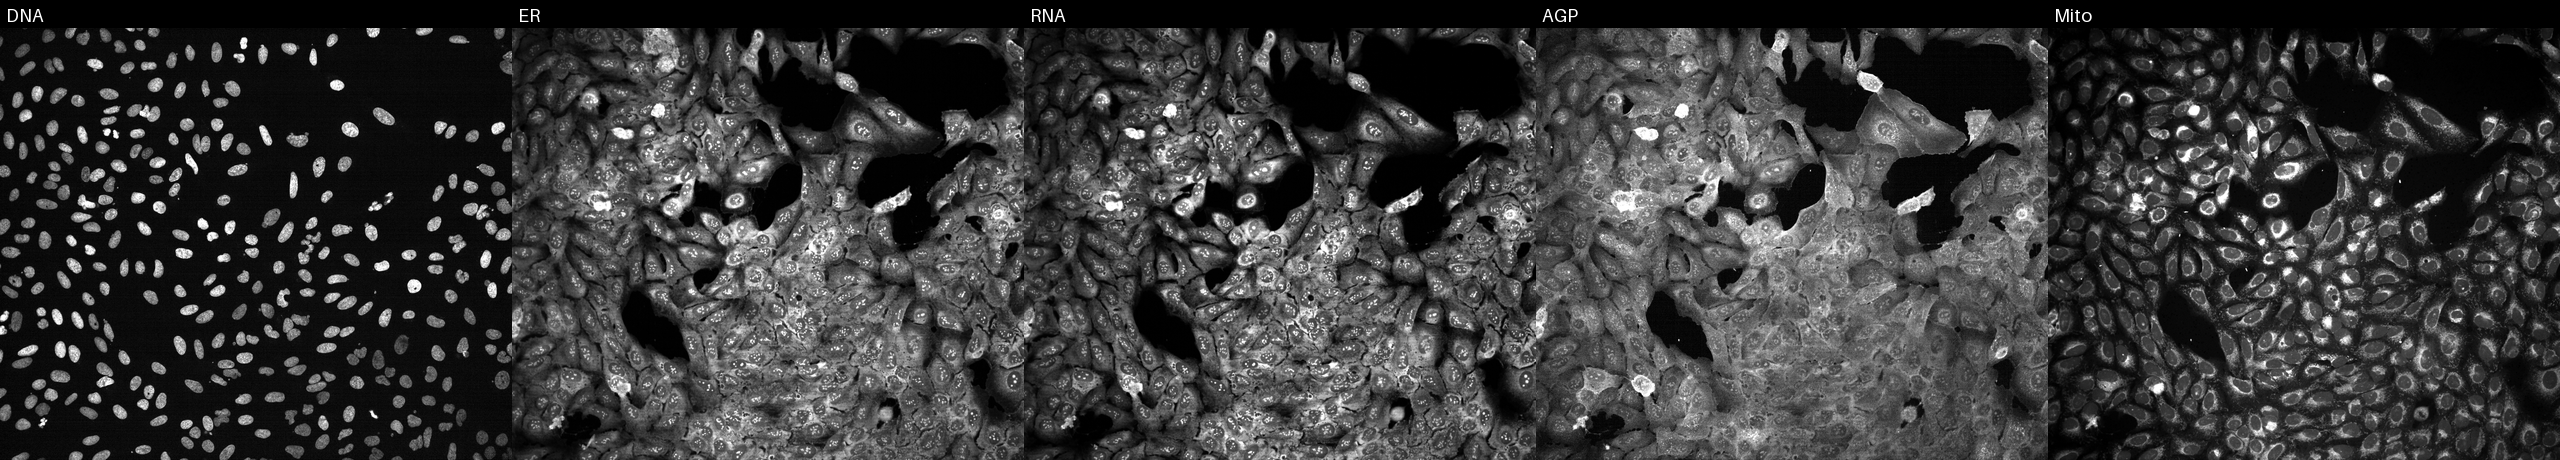
Channels (left→right): DNA (nuclei); ER (endoplasmic reticulum); RNA (nucleoli and cytoplasmic RNA); AGP (actin cytoskeleton, Golgi, and plasma membrane); Mito (mitochondria). U2OS osteosarcoma cells CRISPR-edited to disrupt ELMOD3 (JUMP id JCP2022_802098). Cell Painting assay, JUMP-CP dataset.